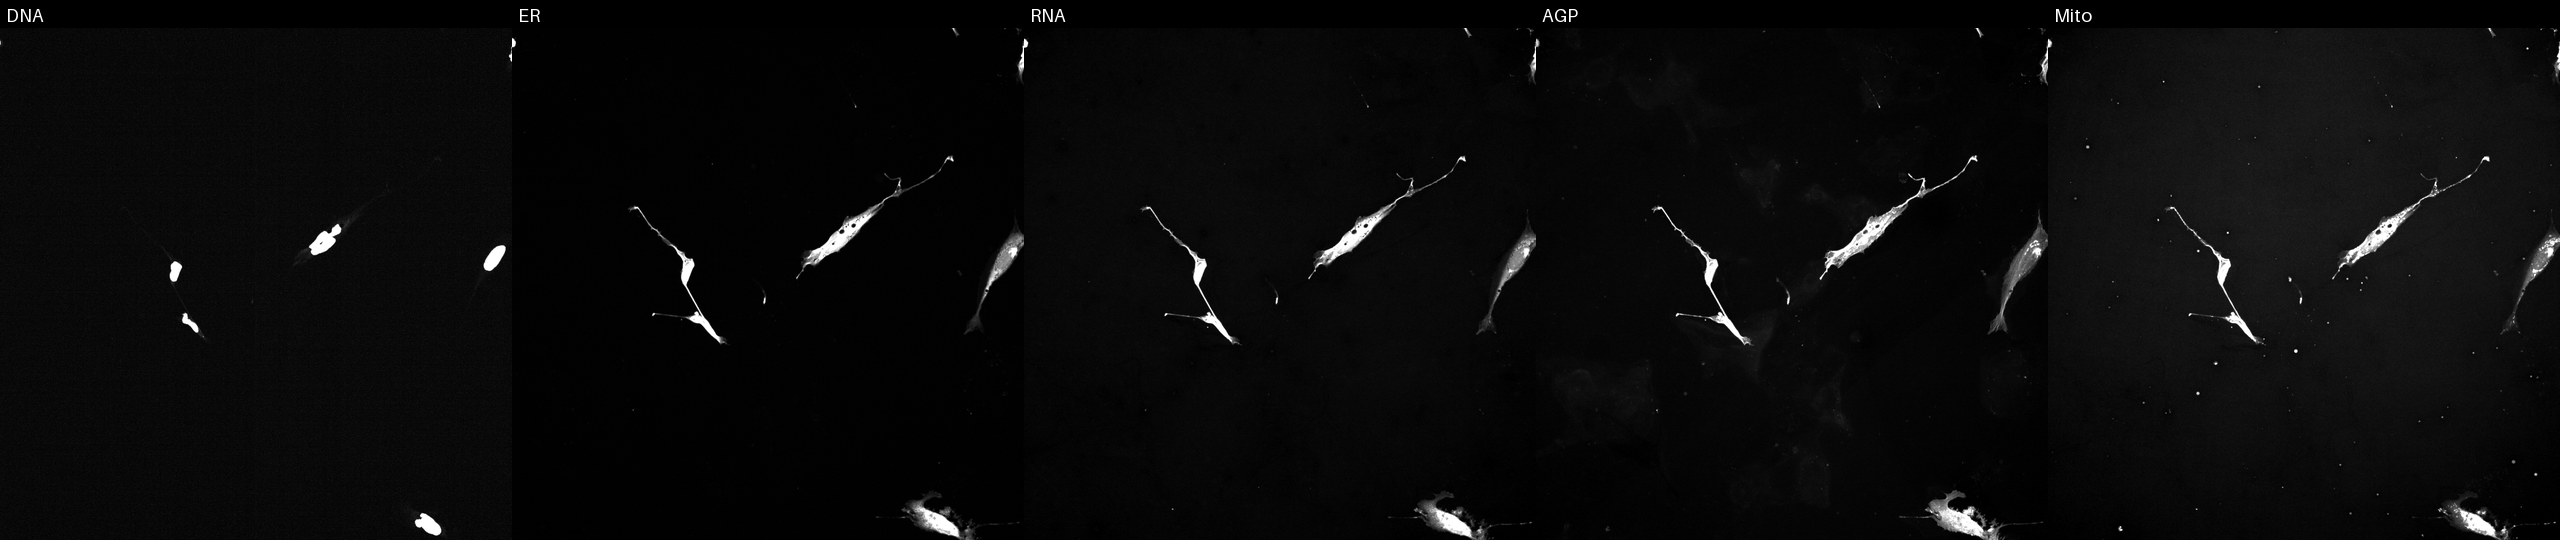
JUMP Cell Painting — TARGET2 plate. U2OS cells treated with a small-molecule compound (InChIKey VXBAJLGYBMTJCY-UHFFFAOYSA-N) [SMILES: CN1CC=CCCOc2cccc(c2)-c2ccnc(n2)Nc2cccc(c2)C1]. Panels show, left to right, DNA, ER, RNA, AGP, and Mito. Source 5, plate ACPJUM032, well C08.